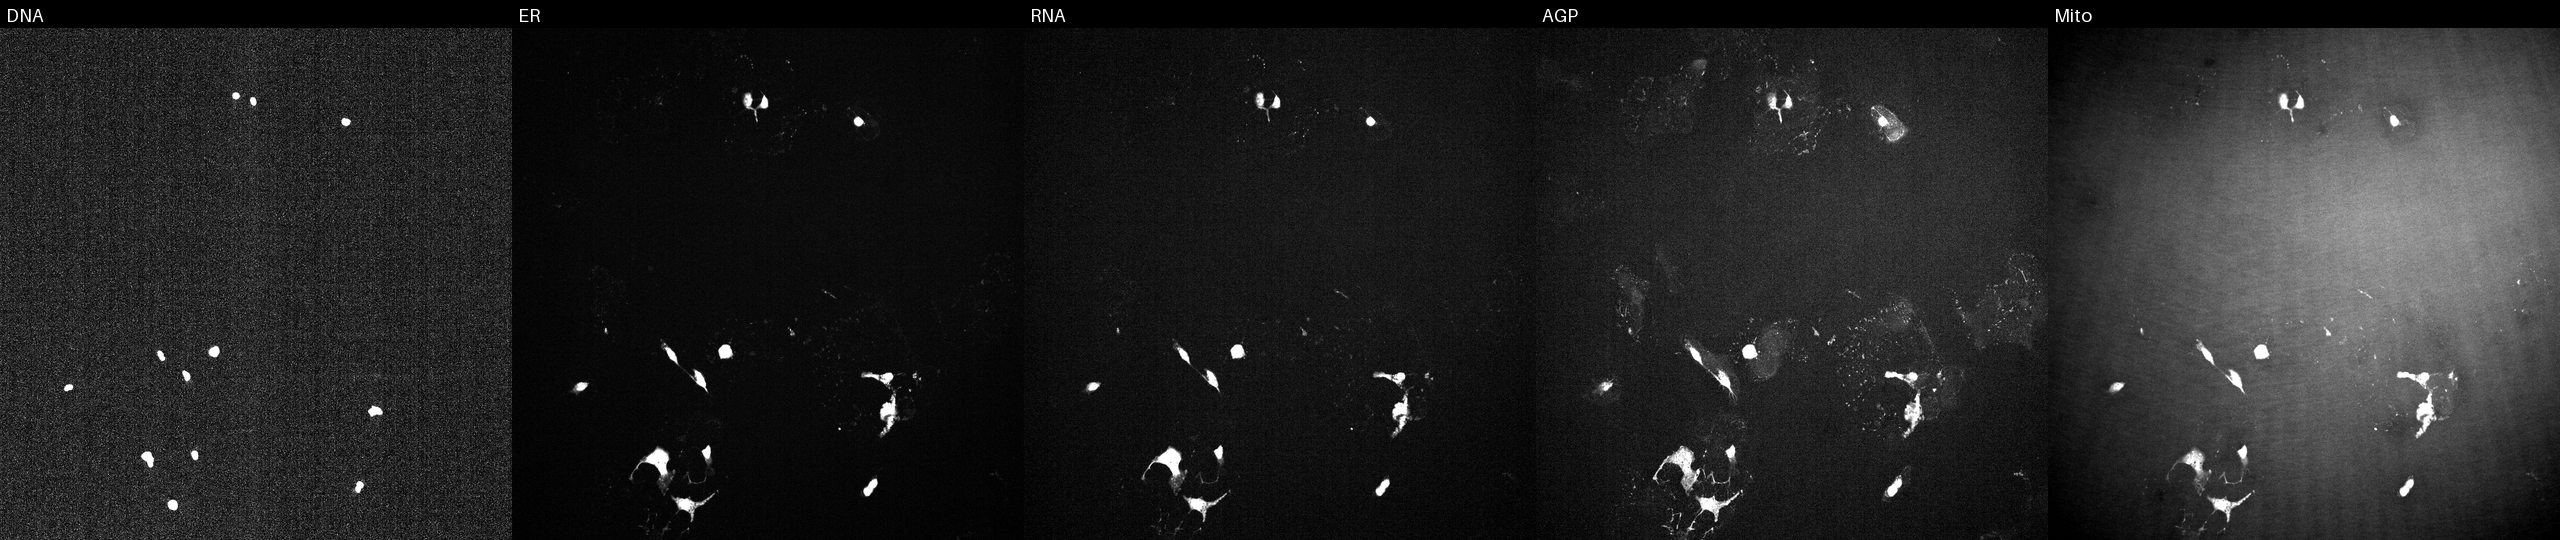
U2OS cells, Cell Painting assay, exposed to a small-molecule compound (InChIKey DUKQPWDVIZDABV-UHFFFAOYSA-N) (JUMP id JCP2022_018280). Panels show, left to right, DNA (nuclei); ER (endoplasmic reticulum); RNA (nucleoli and cytoplasmic RNA); AGP (actin cytoskeleton, Golgi, and plasma membrane); Mito (mitochondria). Each panel is percentile-stretched 16-bit fluorescence.